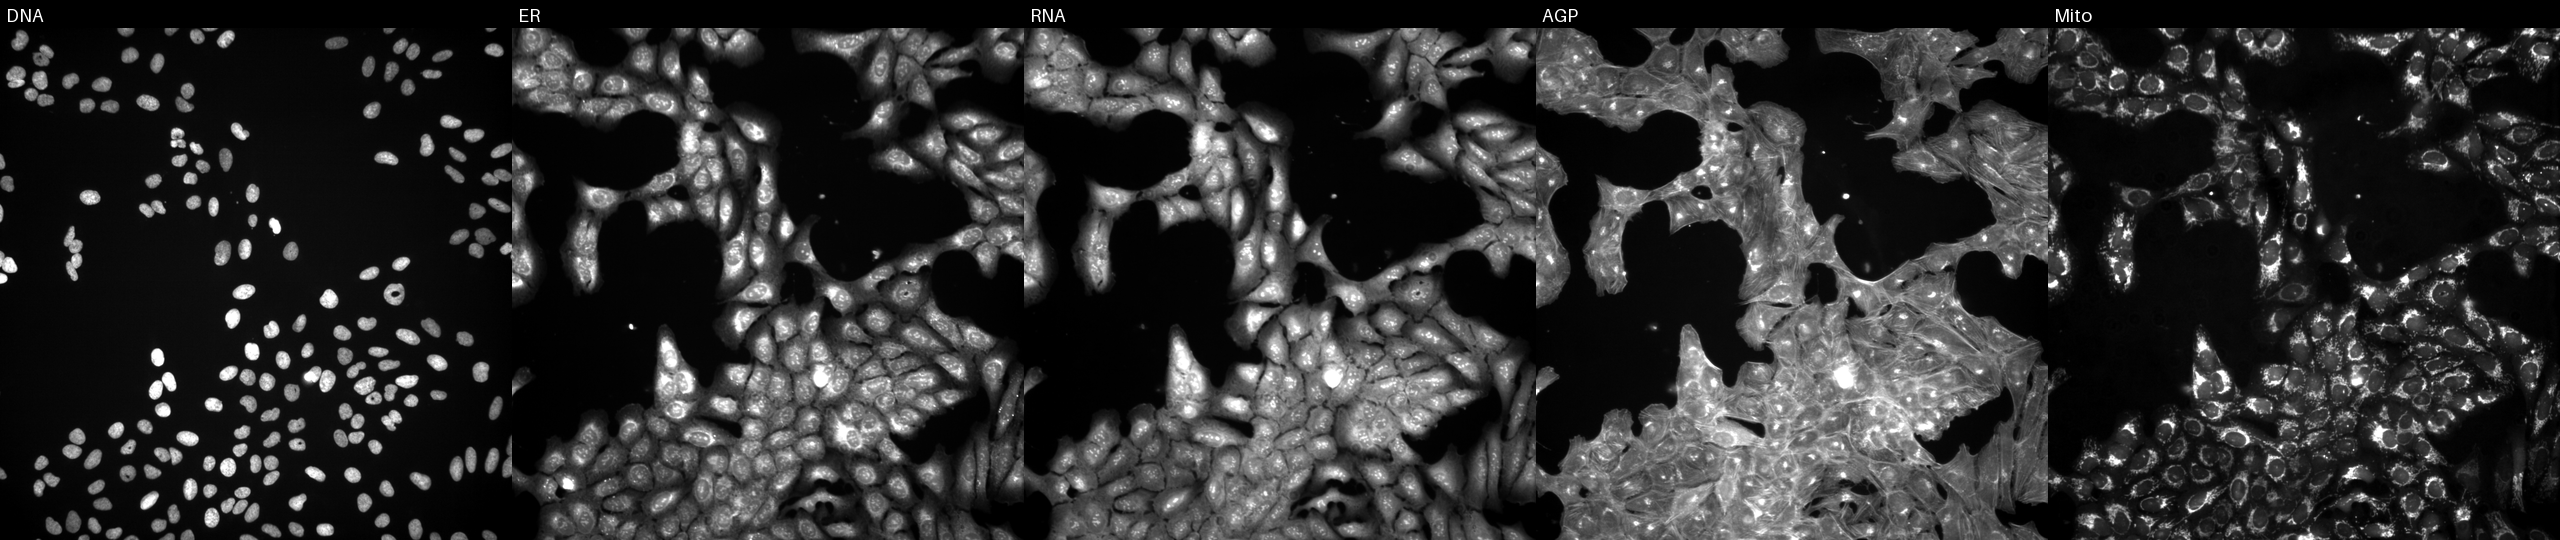
Panels show, left to right, DNA, ER, RNA, AGP, and Mito. U2OS osteosarcoma cells exposed to a small-molecule compound (InChIKey JDKKNQACNITFEA-UHFFFAOYSA-N) [SMILES: CC(=O)C1NC(=O)C(CCCCN)NC(=O)C(Cc2c[nH]c3ccccc23)NC(=O)C(Cc2ccccc2)NC(=O)C(NC(=O)C(N)Cc2ccccc2)CSSCC(C(=O)NC(CO)C(C)O)NC1O]. Cell Painting assay, JUMP-CP dataset.